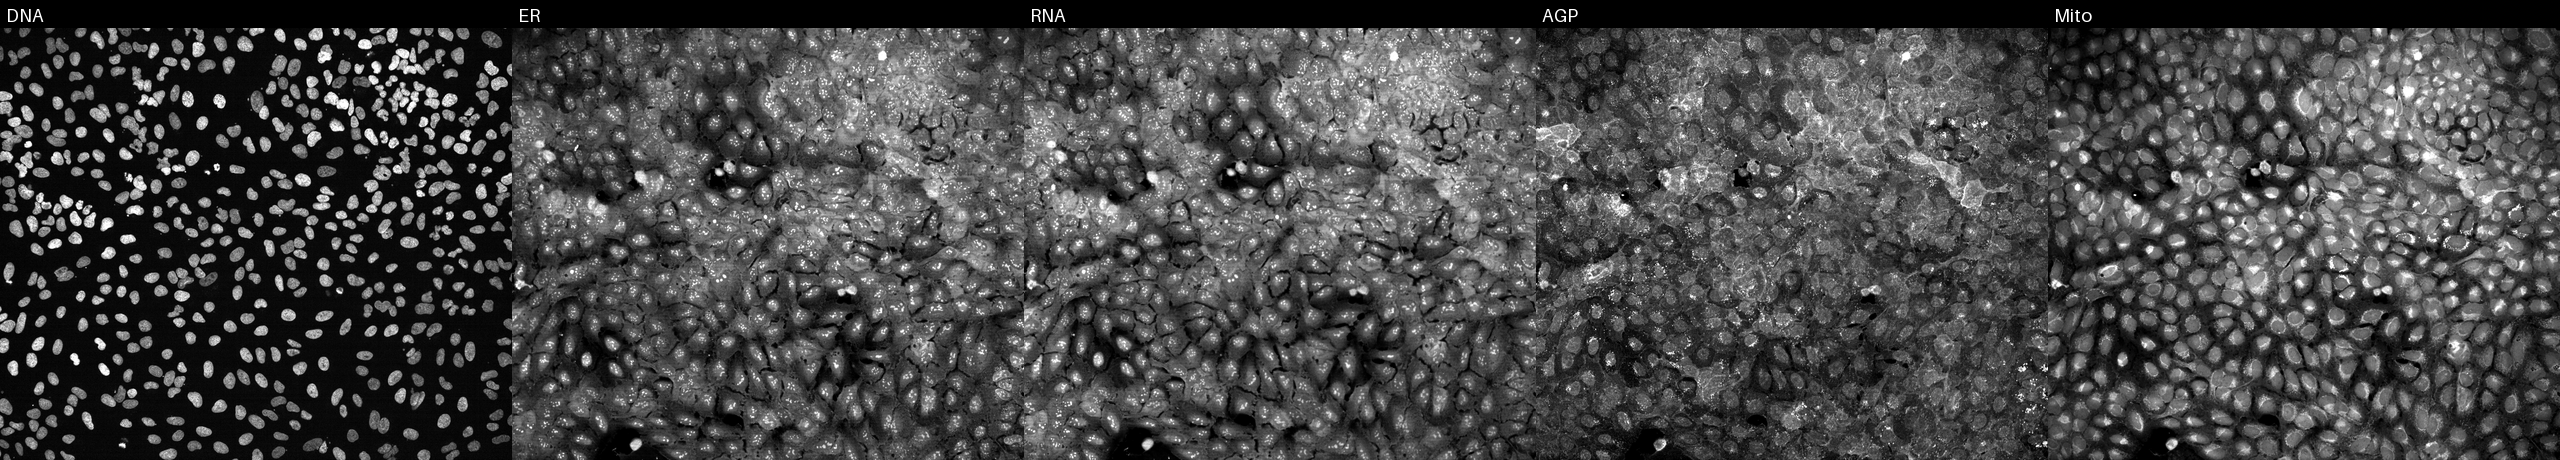
This image strip shows the five Cell Painting channels for a single field of U2OS cells CRISPR-edited to disrupt HDC (JUMP id JCP2022_803056). The five panels, left to right, show DNA, ER, RNA, AGP, and Mito. Source 13, plate CP-CC9-R1-02, well E09.